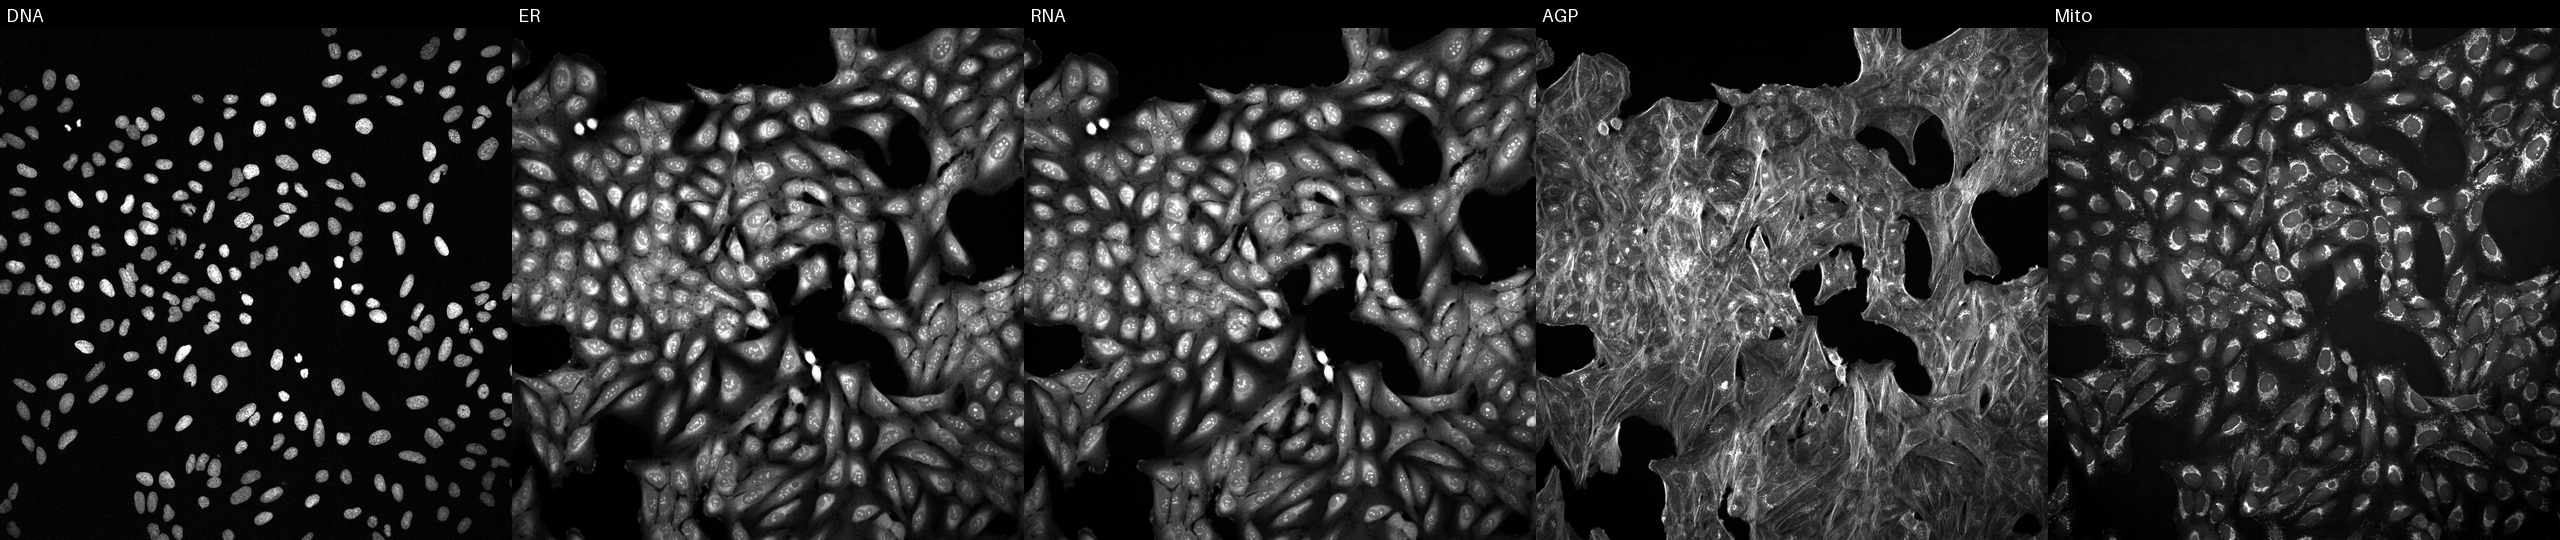
U2OS cells, Cell Painting assay, treated with a small-molecule compound (InChIKey LGEQQWMQCRIYKG-UHFFFAOYSA-N) [SMILES: CCCCCC=CCC=CCC=CCC=CCCCC(=O)NCCO]. Panels show, left to right, DNA (nuclei); ER (endoplasmic reticulum); RNA (nucleoli and cytoplasmic RNA); AGP (actin cytoskeleton, Golgi, and plasma membrane); Mito (mitochondria). Each panel is percentile-stretched 16-bit fluorescence.